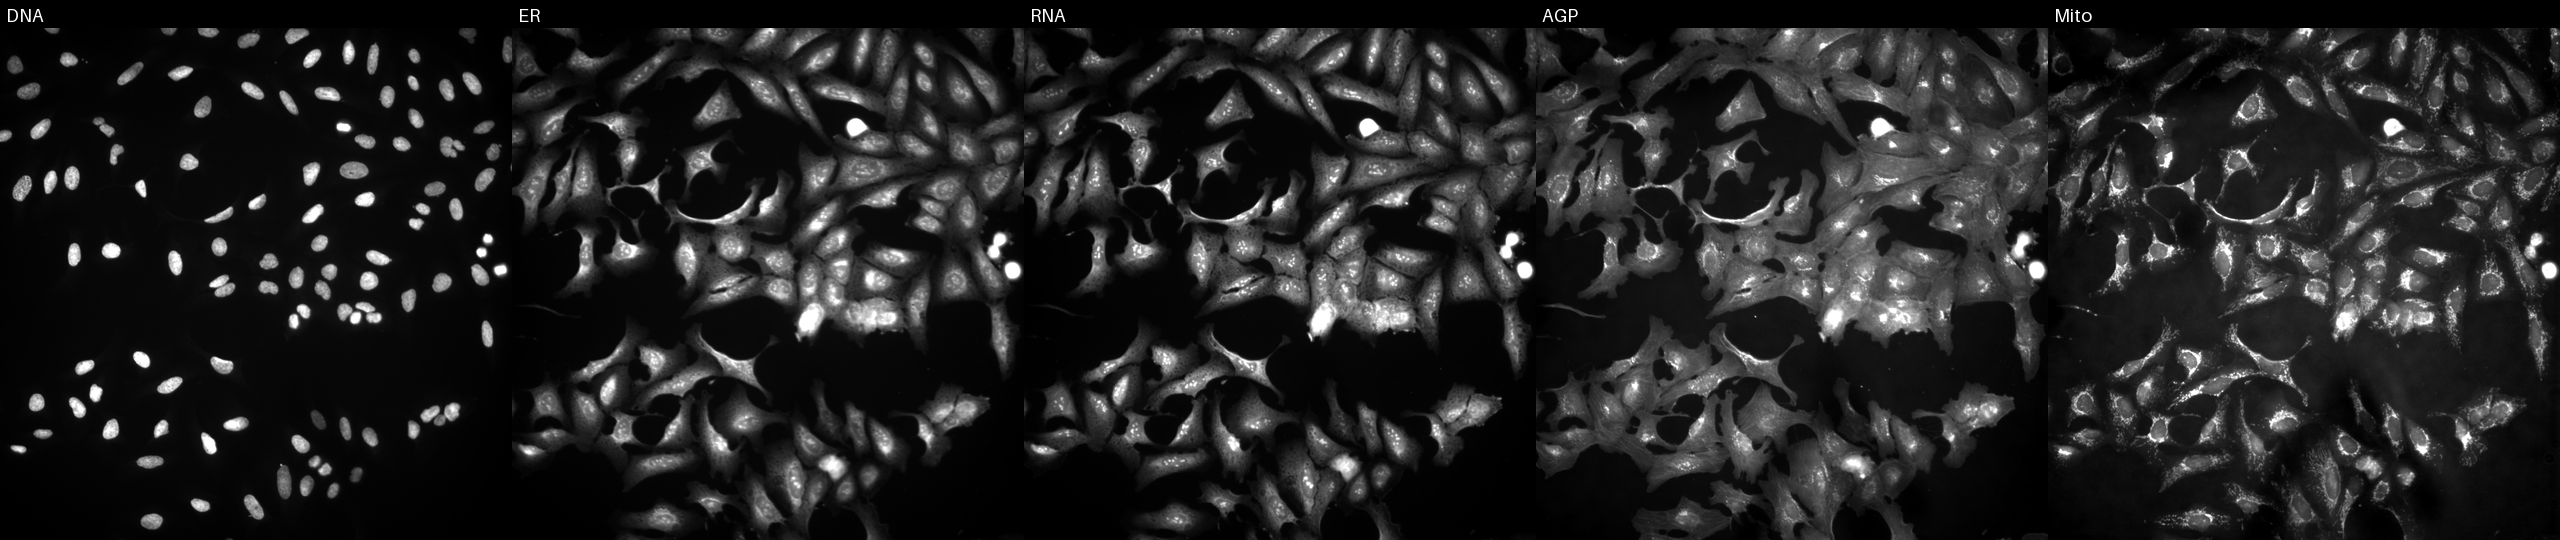
U2OS cells, Cell Painting assay, transduced with an ORF construct for PYGB. Channels (left→right): DNA, ER, RNA, AGP, and Mito. Each panel is percentile-stretched 16-bit fluorescence.